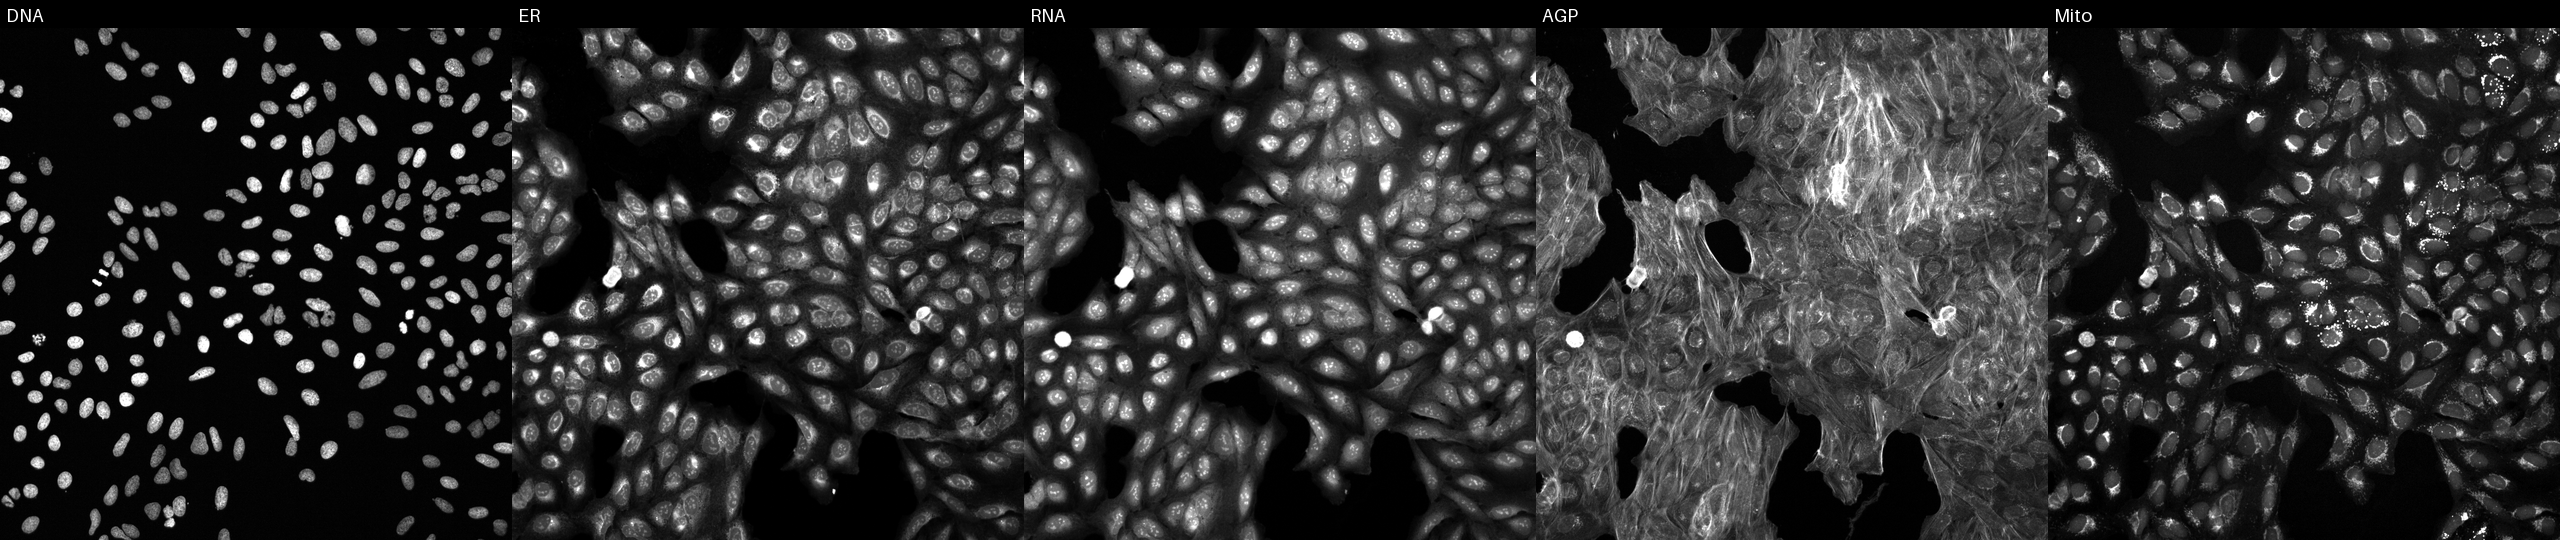
U2OS cells, Cell Painting assay, perturbed with a small-molecule compound (InChIKey ZIUDADZJCKGWKR-UHFFFAOYSA-N). The five panels, left to right, show DNA, ER, RNA, AGP, and Mito. Each panel is percentile-stretched 16-bit fluorescence. Source 6, plate 110000293093, well A24.